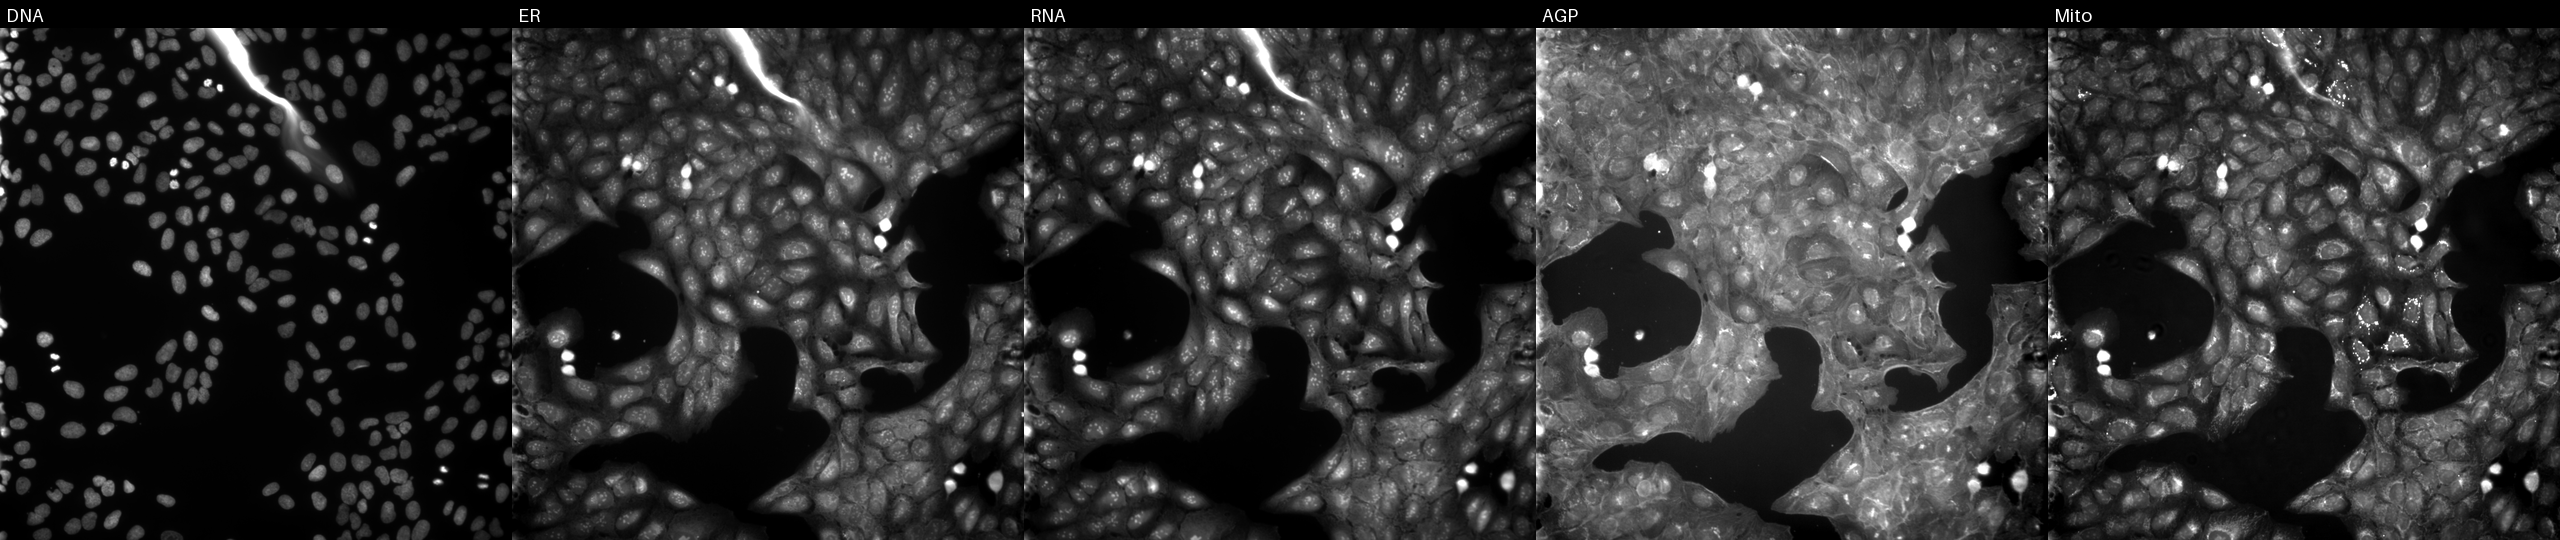
From left to right: DNA, ER, RNA, AGP, and Mito. U2OS osteosarcoma cells exposed to a small-molecule compound (InChIKey CJHSDEGGVVUWFK-UHFFFAOYSA-N) [SMILES: CCCCOC(=O)c1cccc(NC(=O)c2cccc(Cl)c2)c1]. Cell Painting assay, JUMP-CP dataset.